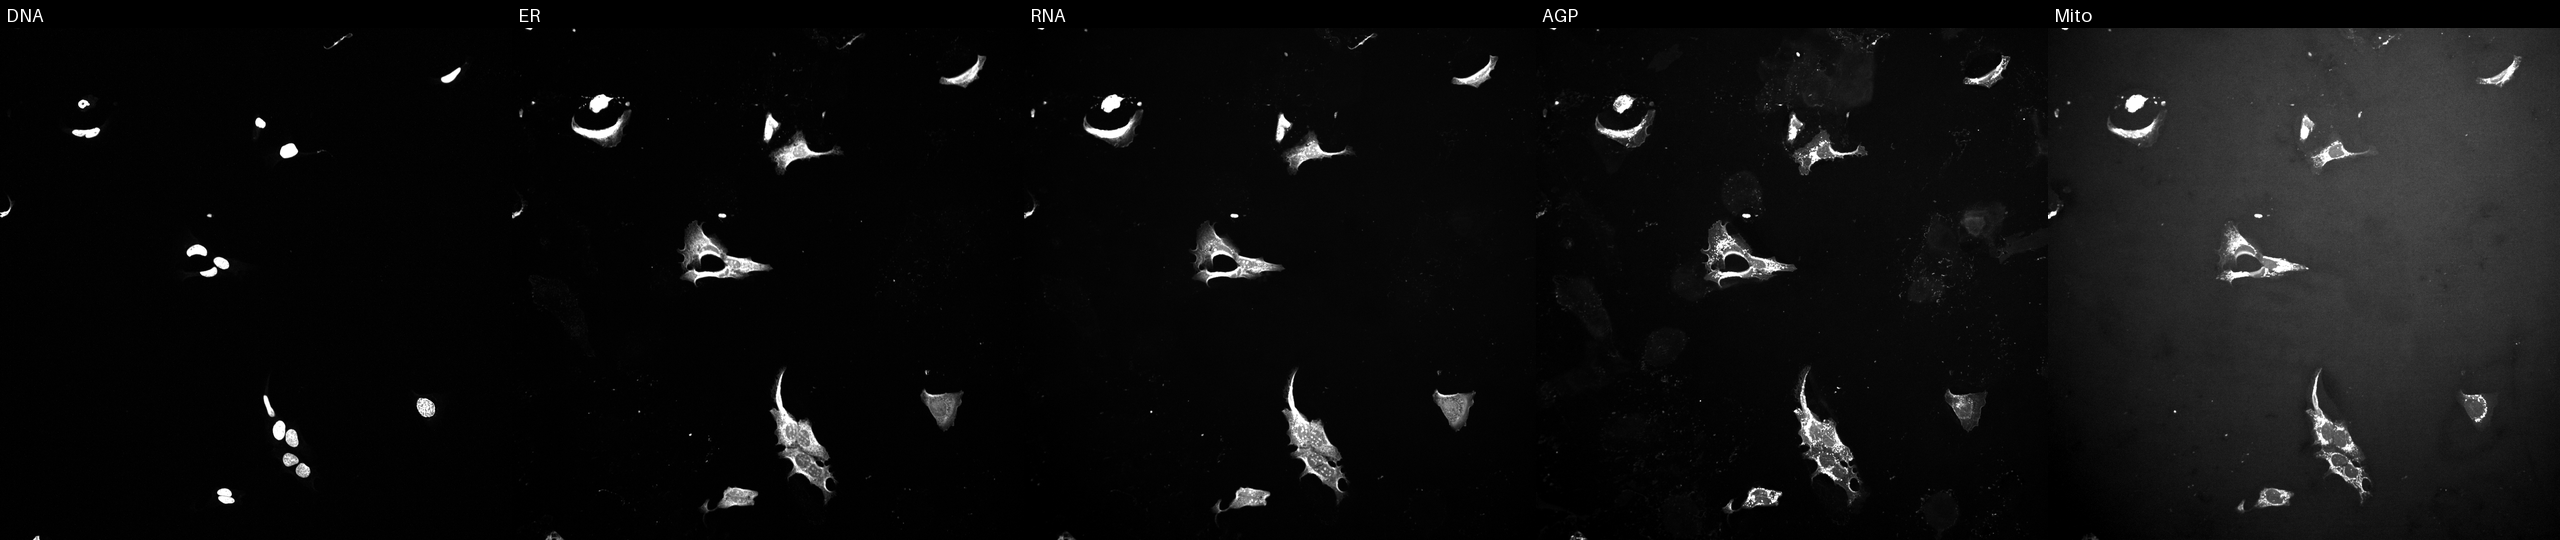
High-content fluorescence microscopy (Cell Painting). Cell line: U2OS. Perturbation: treated with a small-molecule compound (InChIKey PHXJVRSECIGDHY-UHFFFAOYSA-N) [SMILES: Cc1ccc(C(=O)Nc2ccc(CN3CCN(C)CC3)c(C(F)(F)F)c2)cc1C#Cc1cnc2cccnn12] (JUMP id JCP2022_068713). Panels show, left to right, DNA (nuclei); ER (endoplasmic reticulum); RNA (nucleoli and cytoplasmic RNA); AGP (actin cytoskeleton, Golgi, and plasma membrane); Mito (mitochondria). Source 10, plate Dest210803-153958, well J08.